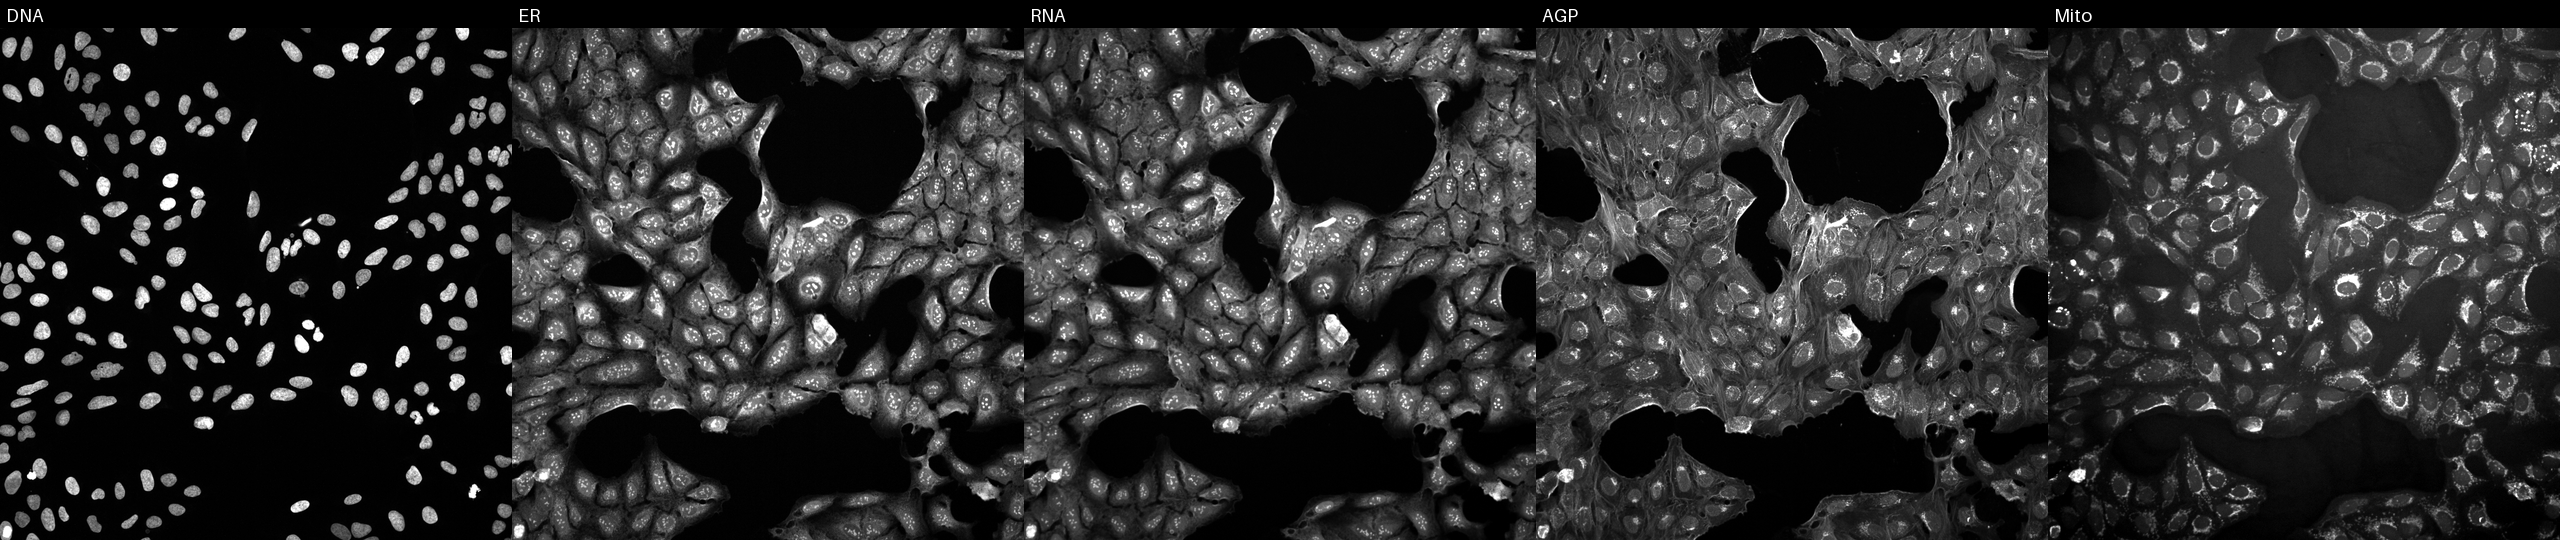
Five-channel Cell Painting image of U2OS cells in an empty control well (no perturbation). Channels (left→right): DNA, ER, RNA, AGP, and Mito.